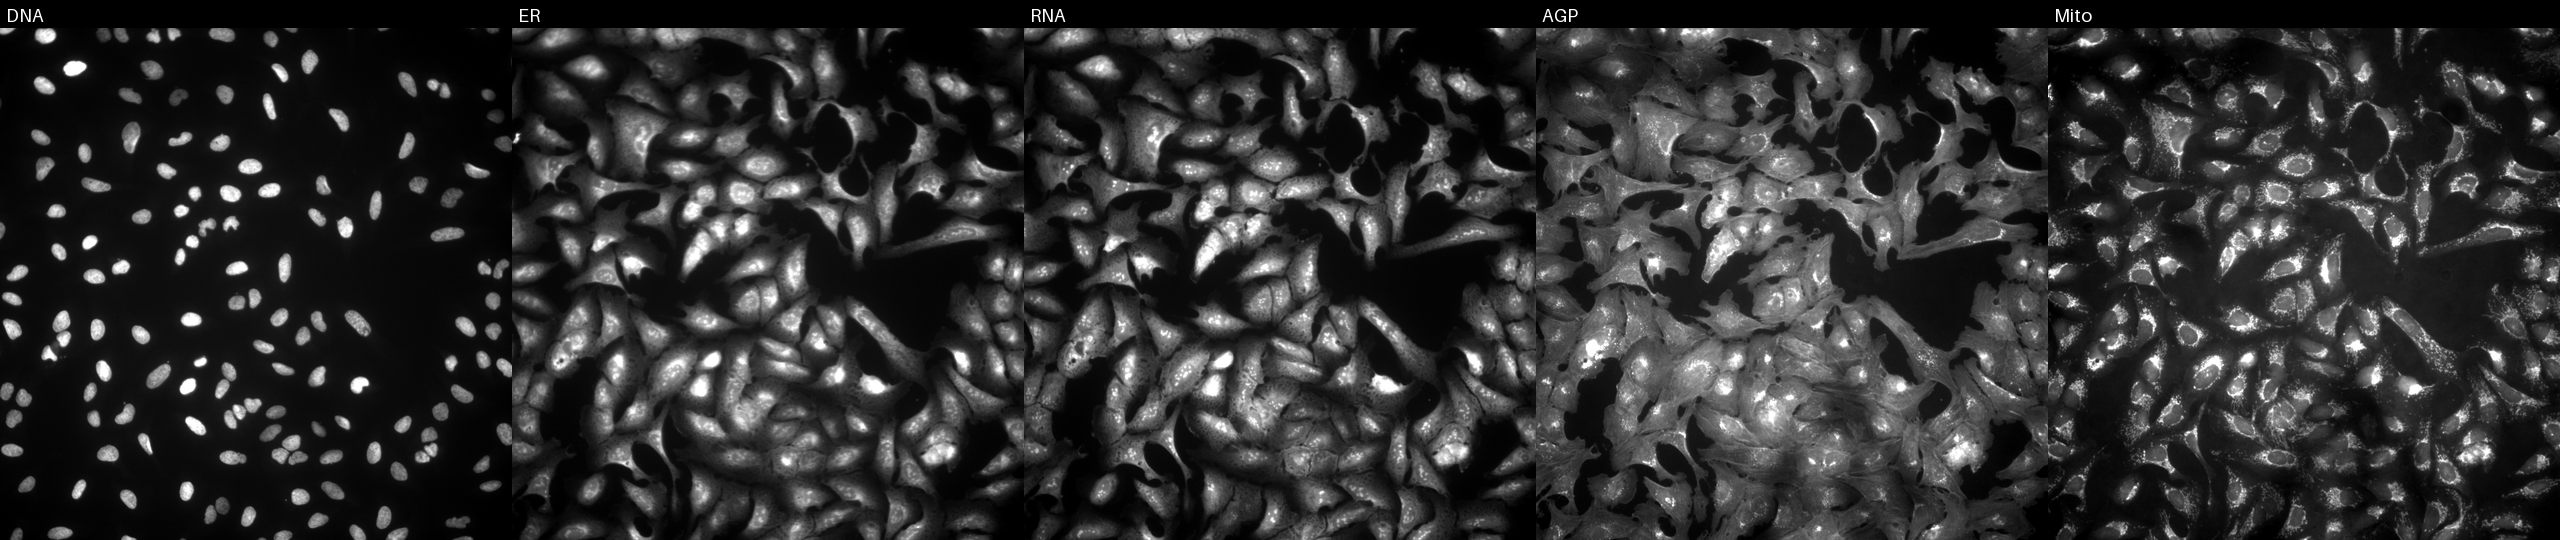
High-content fluorescence microscopy (Cell Painting). Cell line: U2OS. Perturbation: overexpressing PIGA via ORF transduction. Panels show, left to right, DNA, ER, RNA, AGP, and Mito. Source 4, plate BR00123506, well B07.